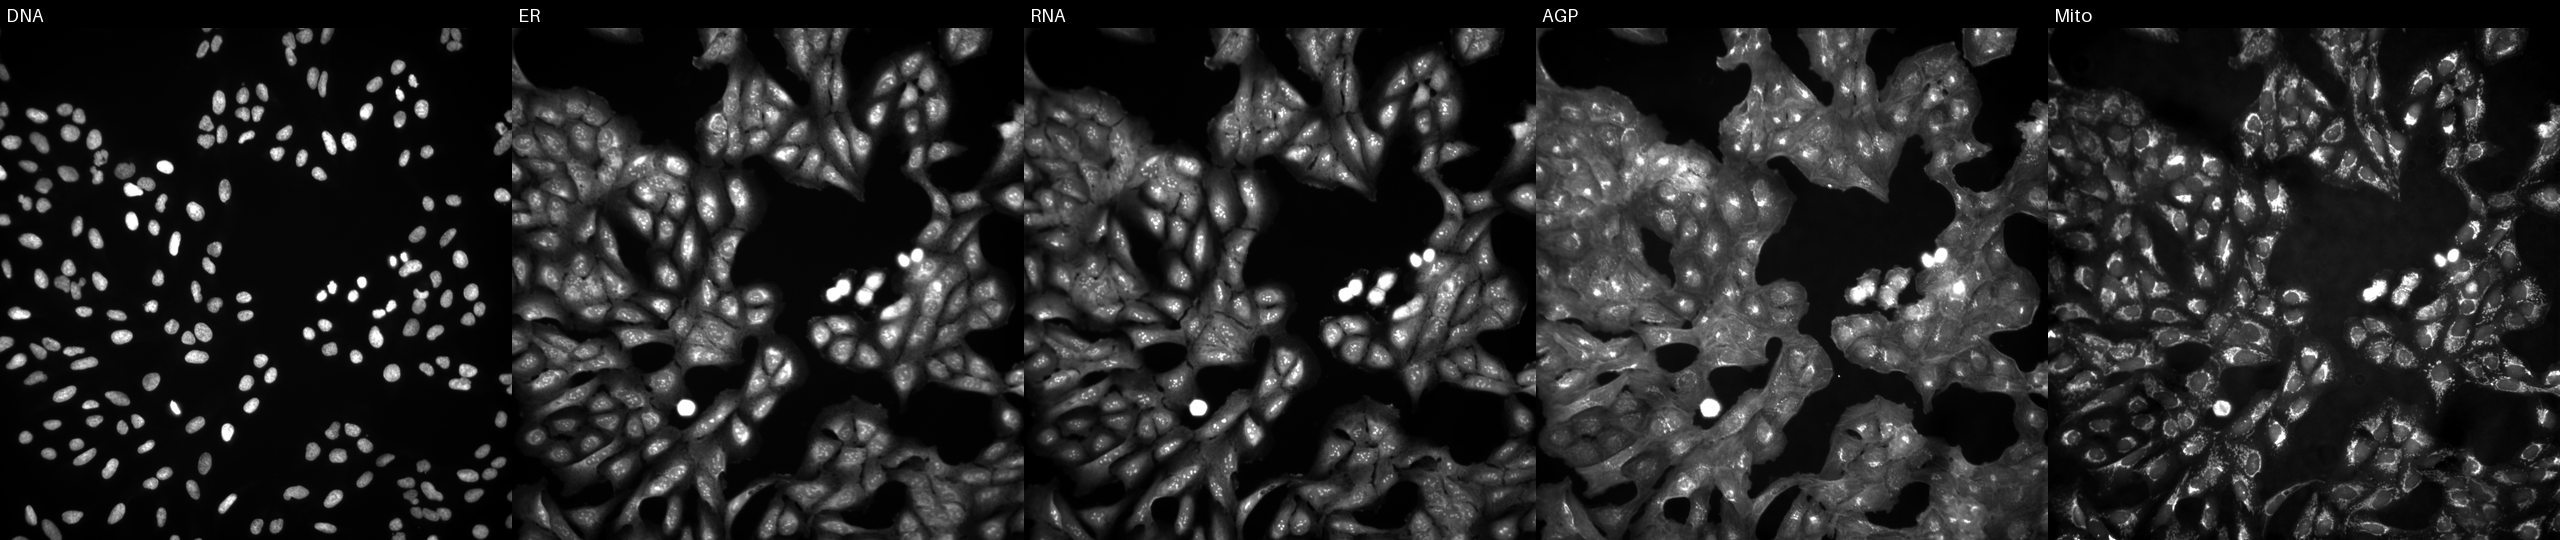
From left to right: DNA (nuclei); ER (endoplasmic reticulum); RNA (nucleoli and cytoplasmic RNA); AGP (actin cytoskeleton, Golgi, and plasma membrane); Mito (mitochondria). U2OS osteosarcoma cells in an empty control well (no perturbation). Cell Painting assay, JUMP-CP dataset. Source 4, plate BR00123946, well N21.